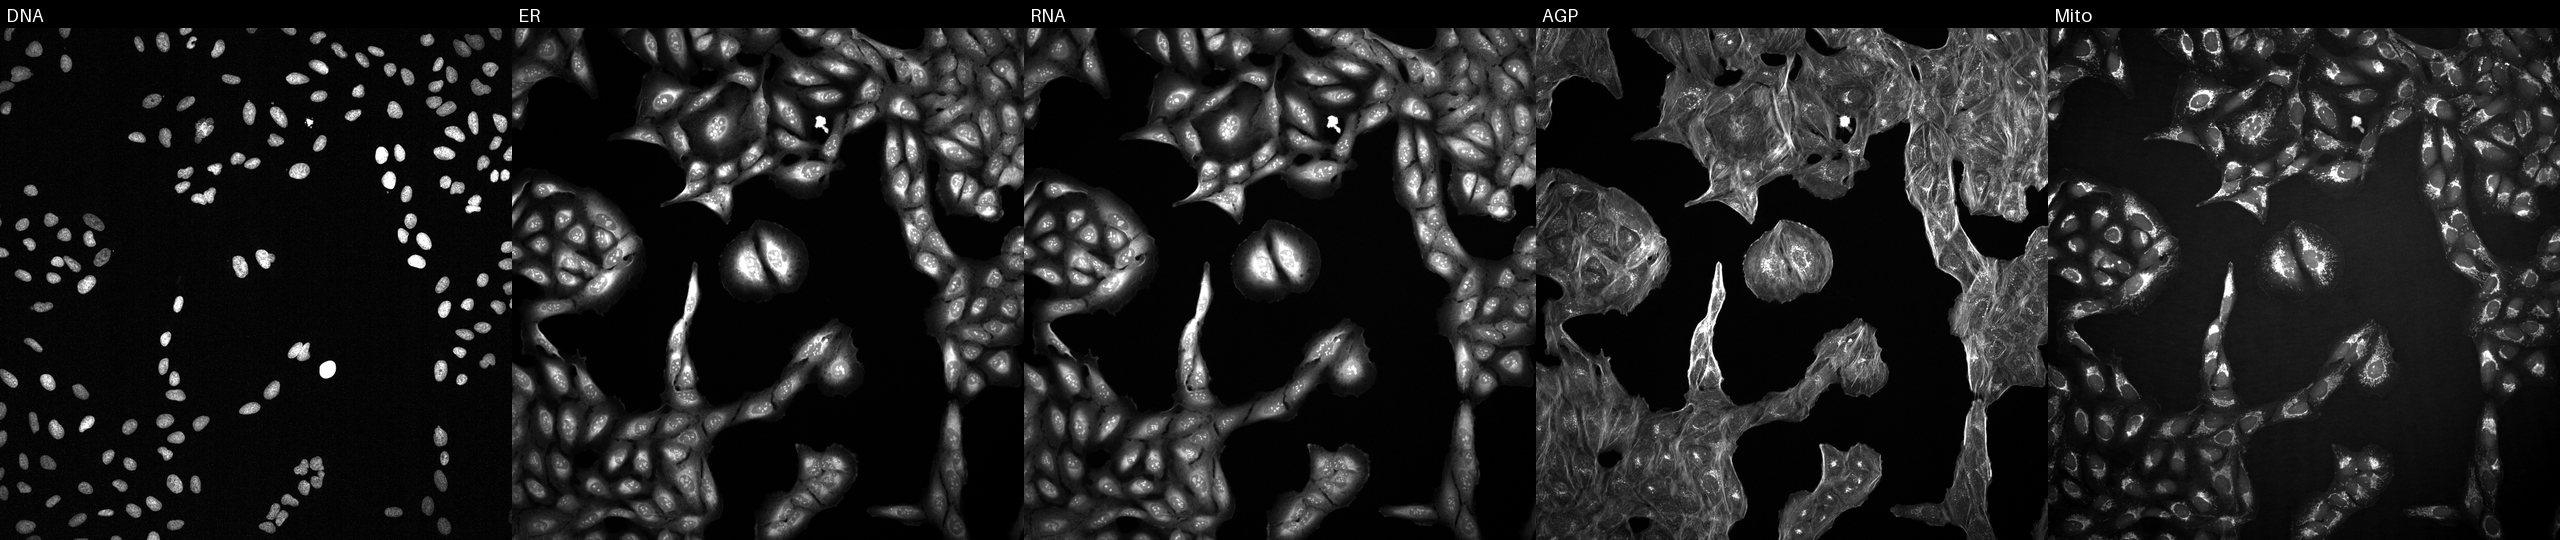
U2OS cells, Cell Painting assay, treated with a small-molecule compound (InChIKey ZDXPYRJPNDTMRX-UHFFFAOYSA-N). The five panels, left to right, show DNA, ER, RNA, AGP, and Mito. Each panel is percentile-stretched 16-bit fluorescence.